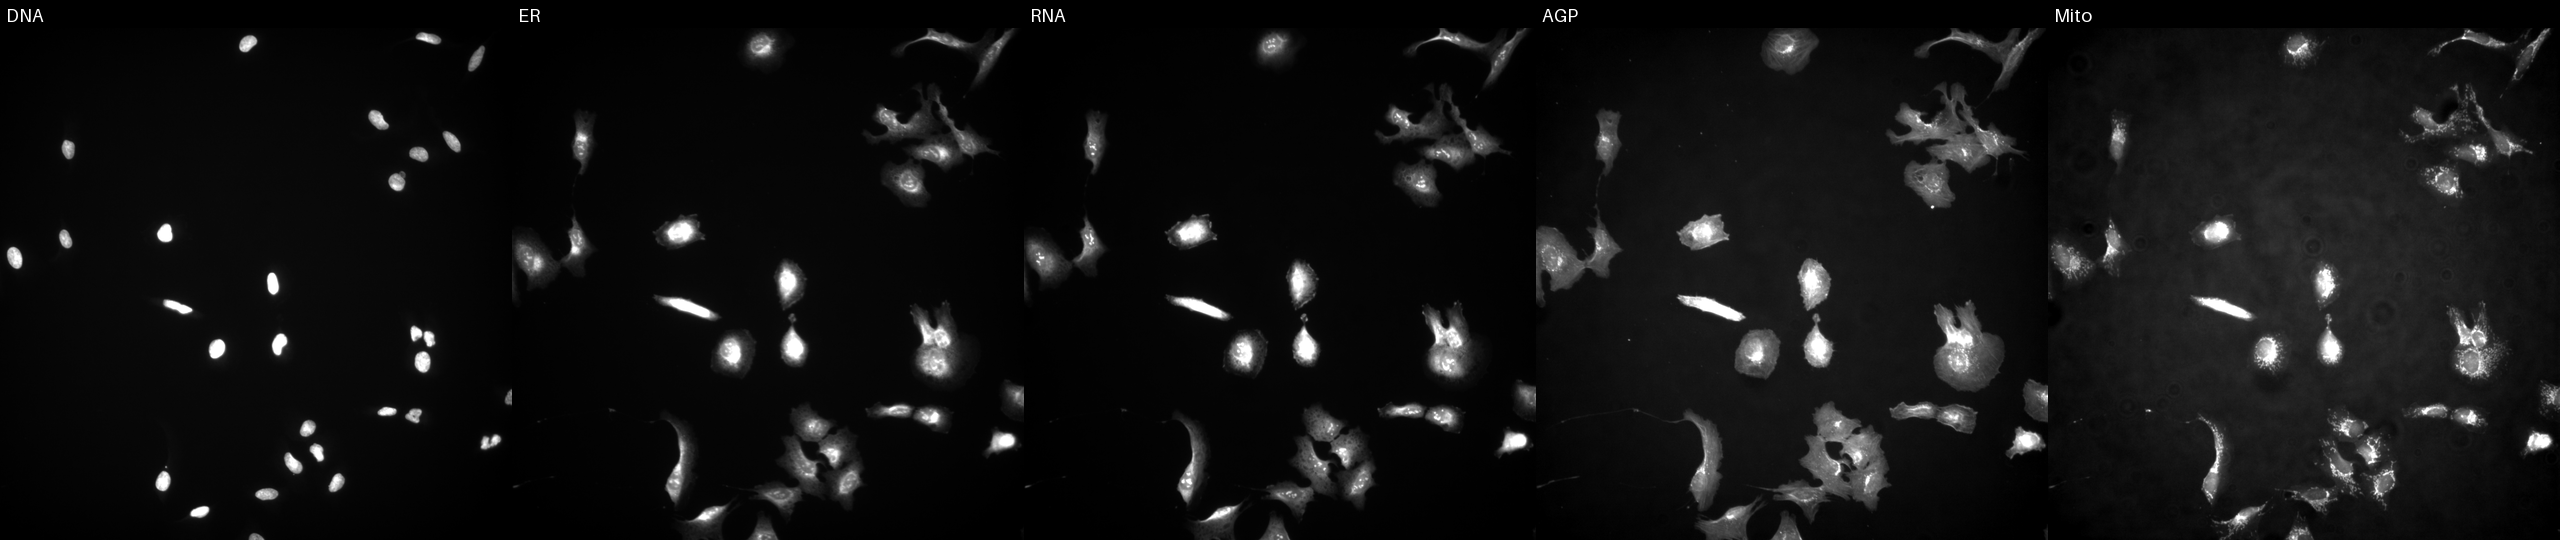
Panels show, left to right, DNA, ER, RNA, AGP, and Mito. U2OS osteosarcoma cells overexpressing BORCS7 via ORF transduction. Cell Painting assay, JUMP-CP dataset. Source 4, plate BR00123509, well N09.